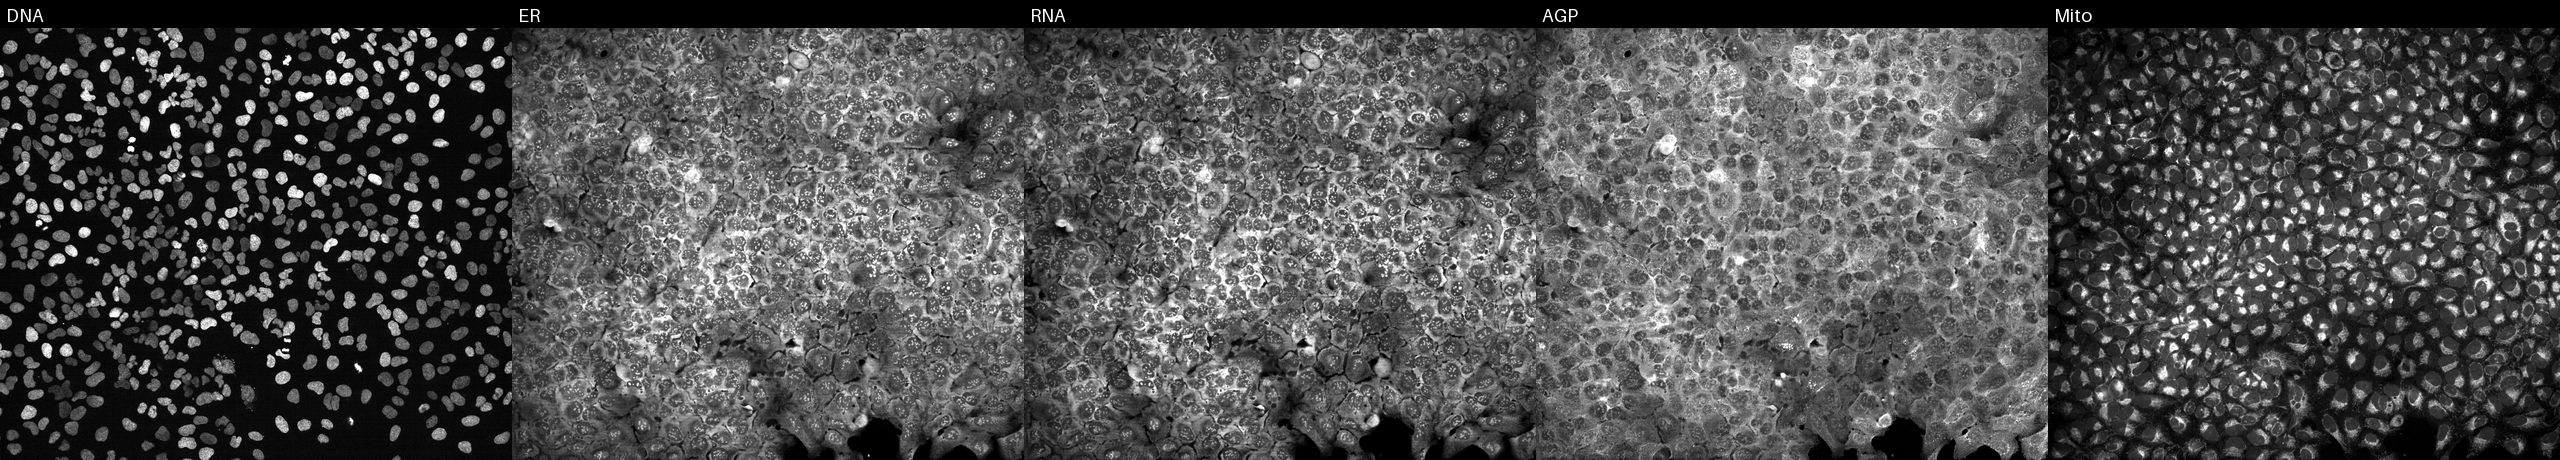
JUMP Cell Painting — CRISPR plate. U2OS cells CRISPR-edited to disrupt SFRP2. Channels (left→right): Hoechst 33342, concanavalin A, SYTO 14, phalloidin and WGA, MitoTracker. Source 13, plate CP-CC9-R3-02, well K09.